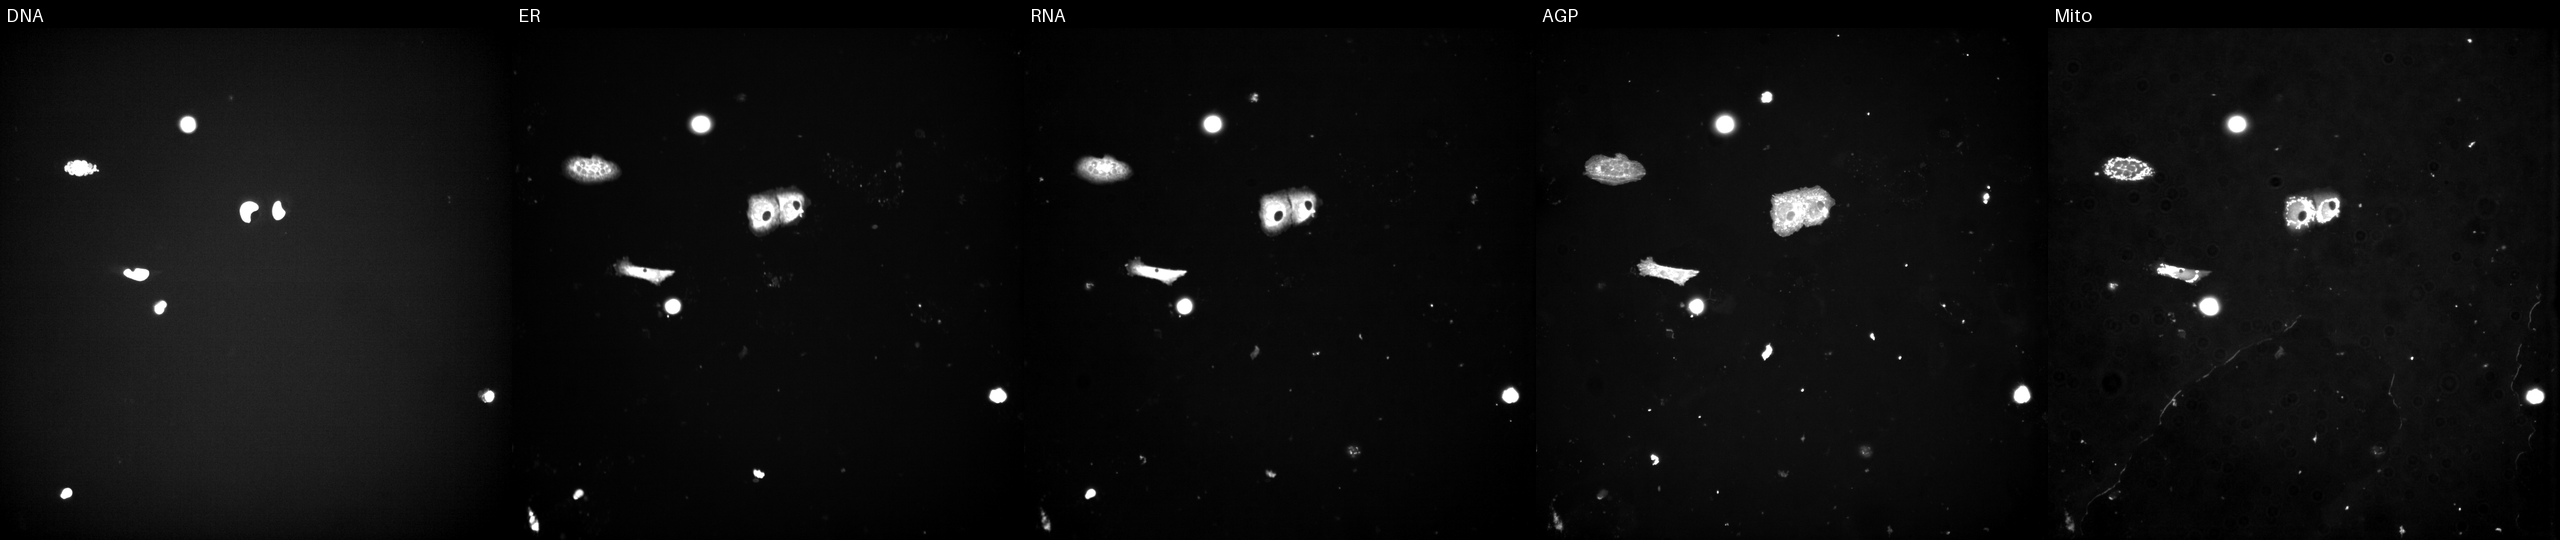
High-content fluorescence microscopy (Cell Painting). Cell line: U2OS. Perturbation: perturbed with a small-molecule compound (InChIKey CWHUFRVAEUJCEF-UHFFFAOYSA-N). Channels (left→right): DNA (nuclei); ER (endoplasmic reticulum); RNA (nucleoli and cytoplasmic RNA); AGP (actin cytoskeleton, Golgi, and plasma membrane); Mito (mitochondria).